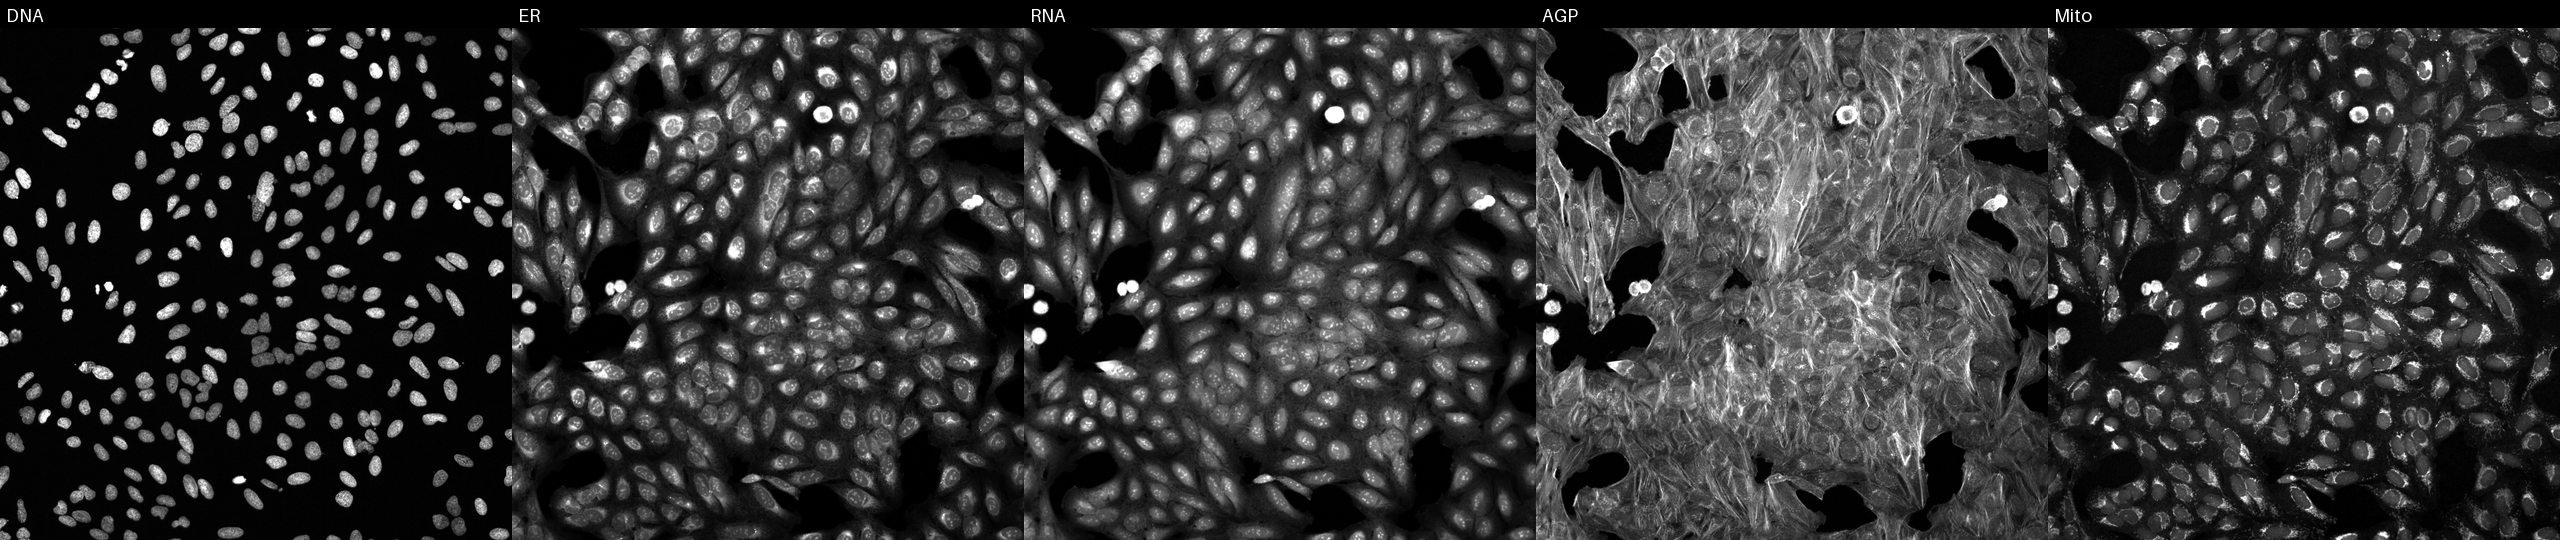
Five-channel Cell Painting image of U2OS cells exposed to a small-molecule compound (InChIKey GHTATLNDTJSZAT-UHFFFAOYSA-N) [SMILES: CCn1c(SC)nnc1-c1nn(C)c2c1CN(C(=O)CC1CCCCC1)CC2] (JUMP id JCP2022_025538). Panels show, left to right, Hoechst 33342, concanavalin A, SYTO 14, phalloidin and WGA, MitoTracker.